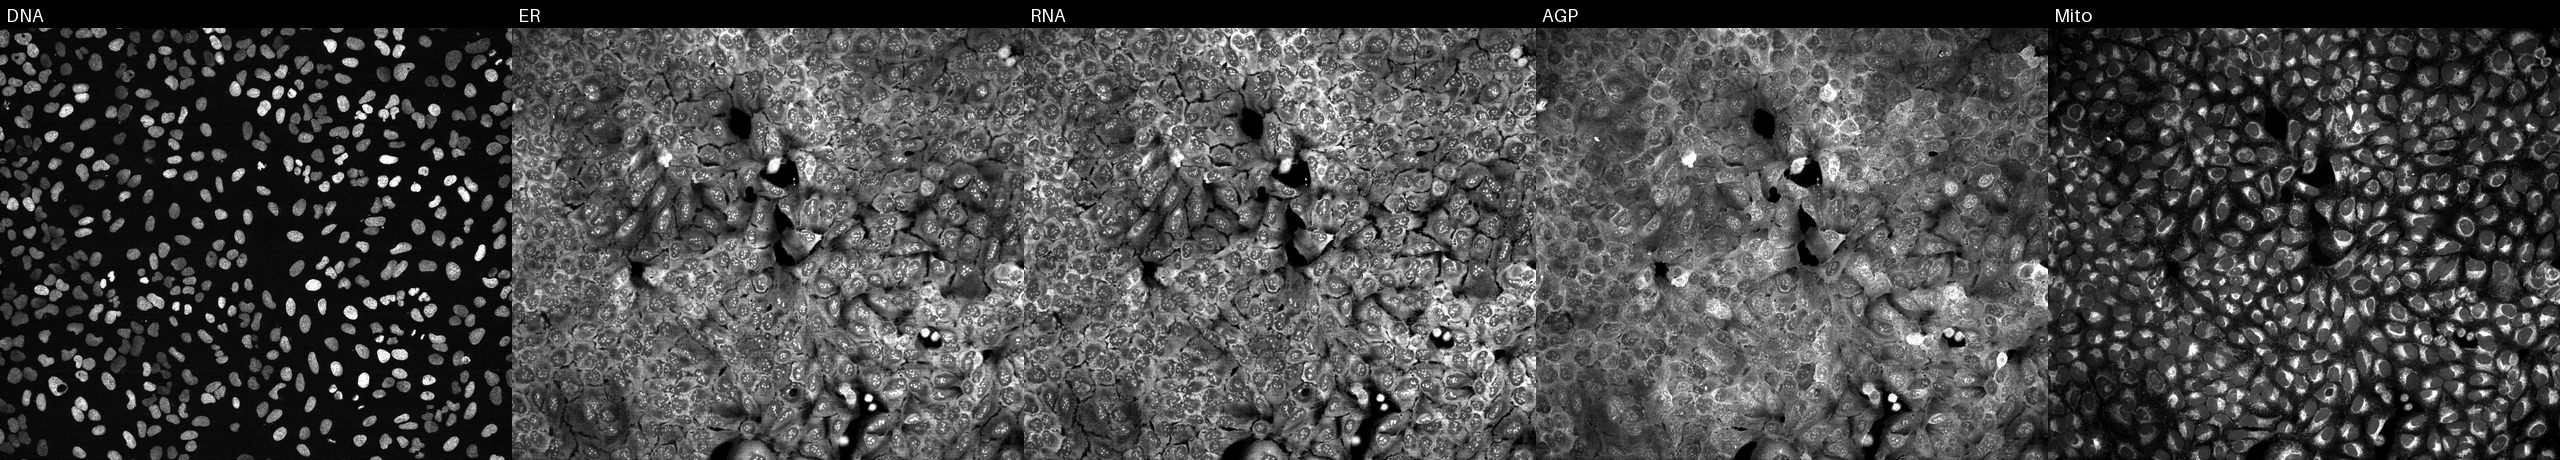
High-content fluorescence microscopy (Cell Painting). Cell line: U2OS. Perturbation: following CRISPR knockout of FN1 (JUMP id JCP2022_802434). From left to right: DNA, ER, RNA, AGP, and Mito.